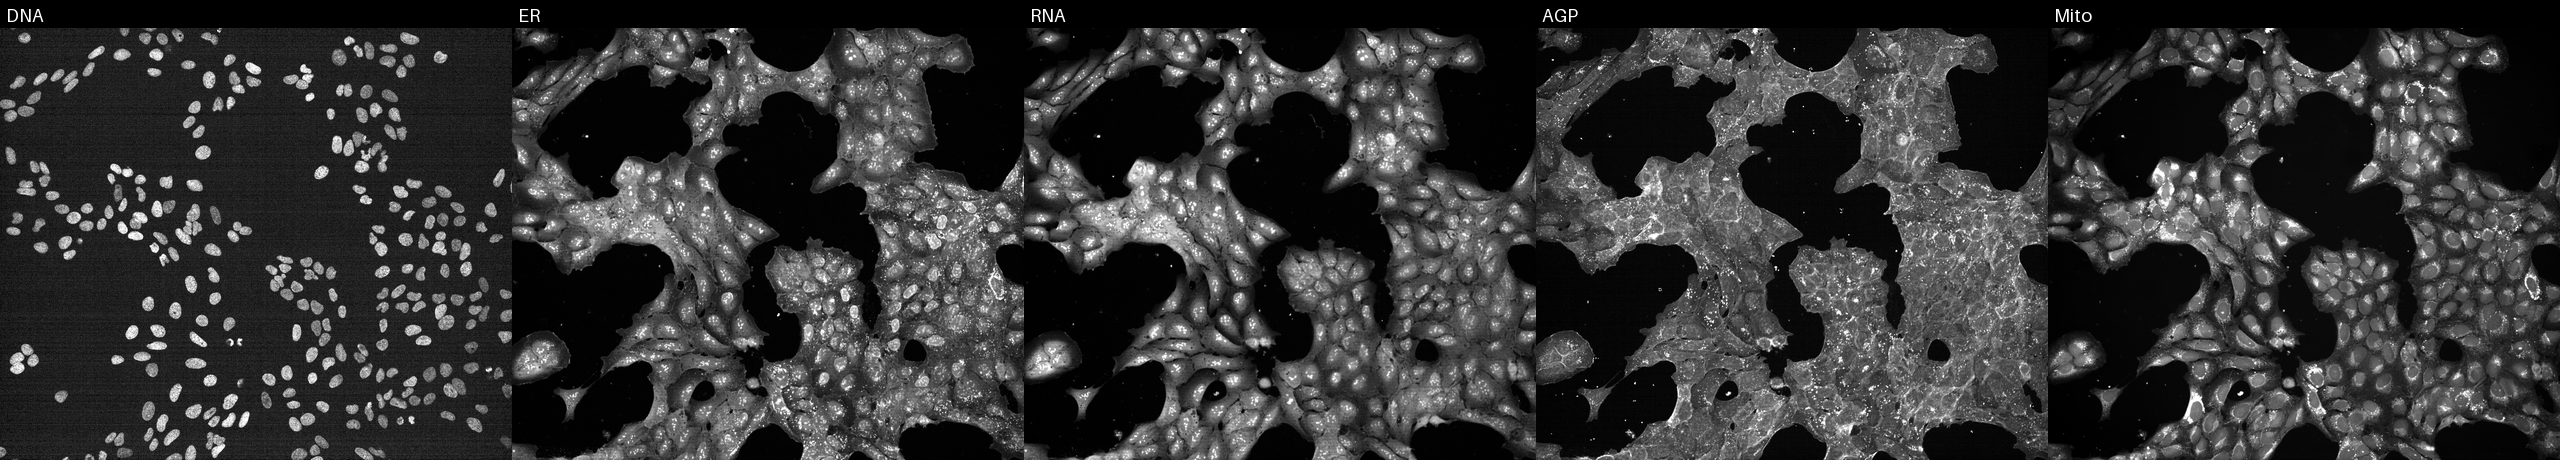
U2OS cells, Cell Painting assay, perturbed with a small-molecule compound. Panels show, left to right, Hoechst 33342, concanavalin A, SYTO 14, phalloidin and WGA, MitoTracker. Each panel is percentile-stretched 16-bit fluorescence. Source 7, plate CP1-SC1-25, well I14.